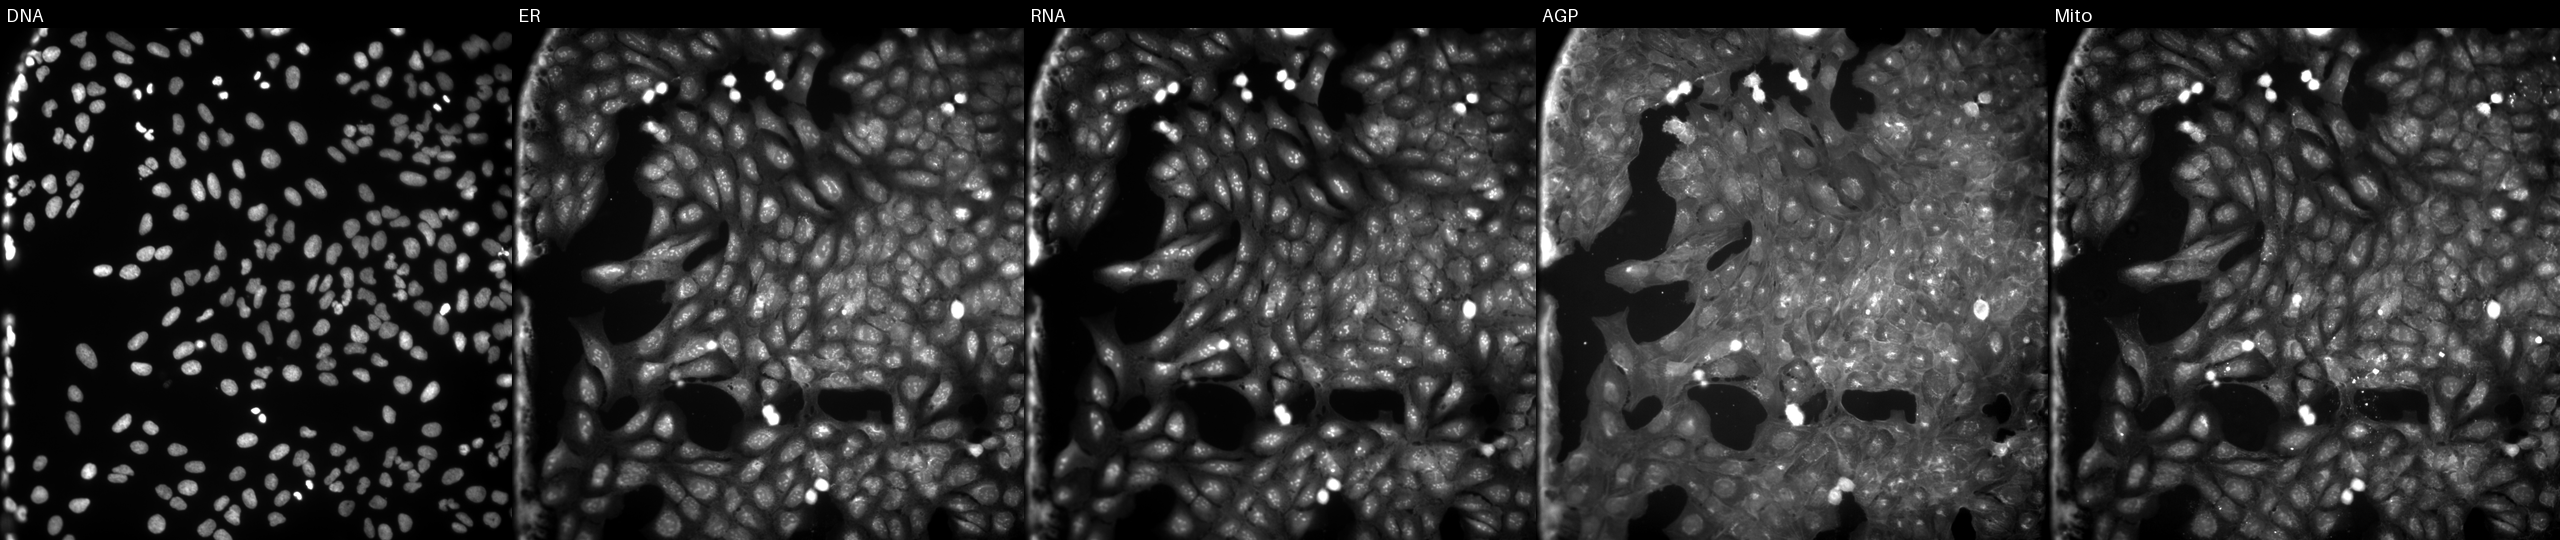
Five-channel Cell Painting image of U2OS cells treated with a small-molecule compound (InChIKey IGUGITXZXOZVEI-UHFFFAOYSA-N) (JUMP id JCP2022_034964). Channels (left→right): DNA, ER, RNA, AGP, and Mito. Source 9, plate GR00003382, well Y04.